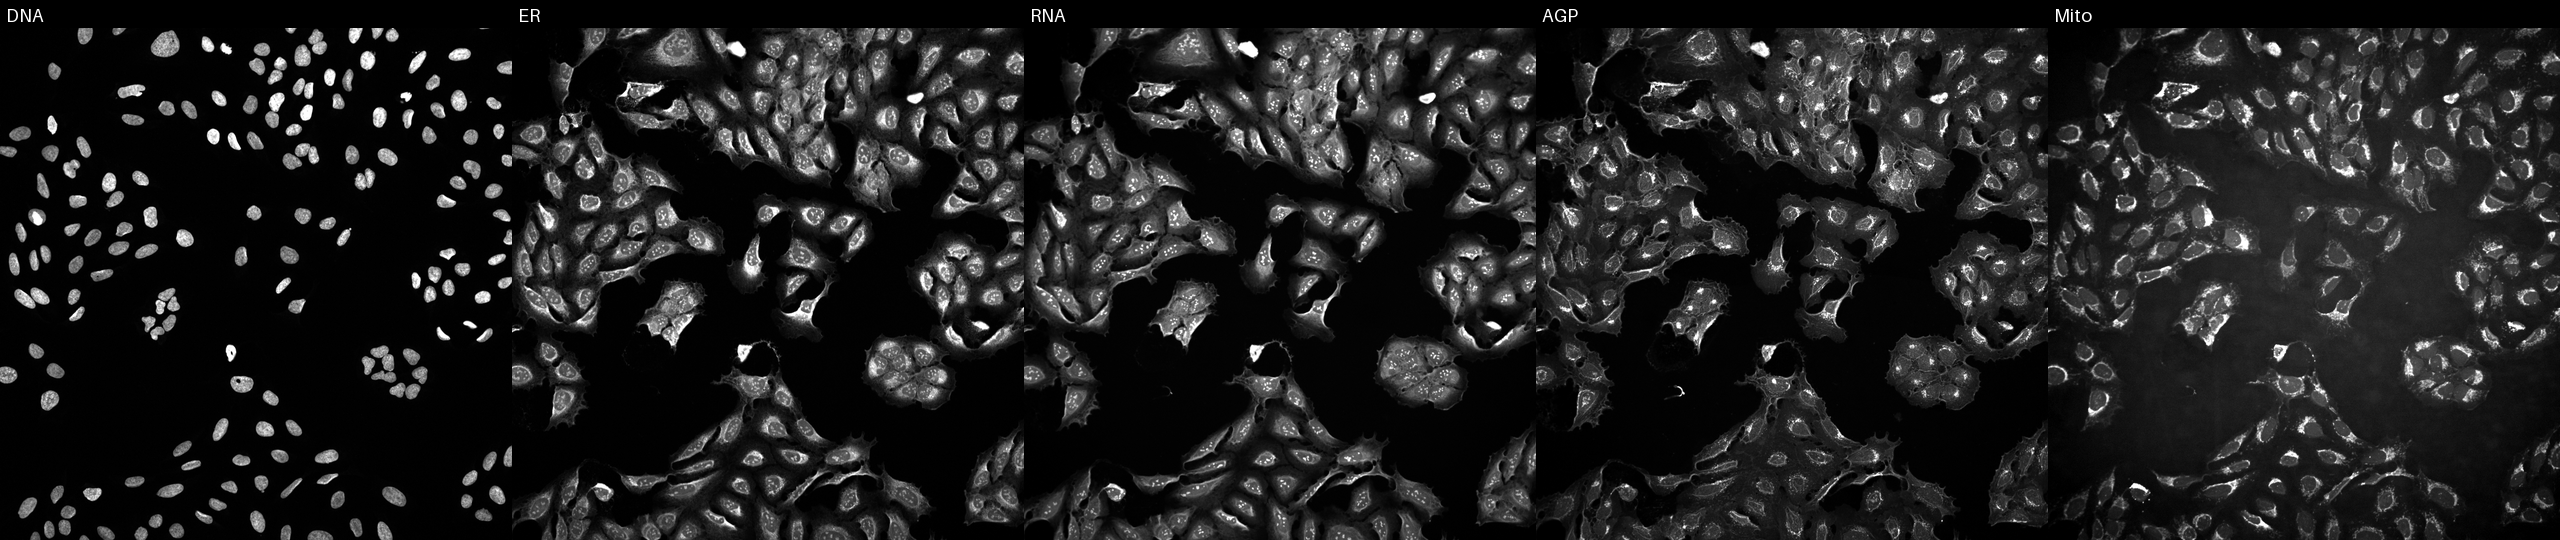
This image strip shows the five Cell Painting channels for a single field of U2OS cells exposed to a small-molecule compound (JUMP id JCP2022_022191). Channels (left→right): DNA (nuclei); ER (endoplasmic reticulum); RNA (nucleoli and cytoplasmic RNA); AGP (actin cytoskeleton, Golgi, and plasma membrane); Mito (mitochondria). Source 10, plate Dest210803-153958, well O04.